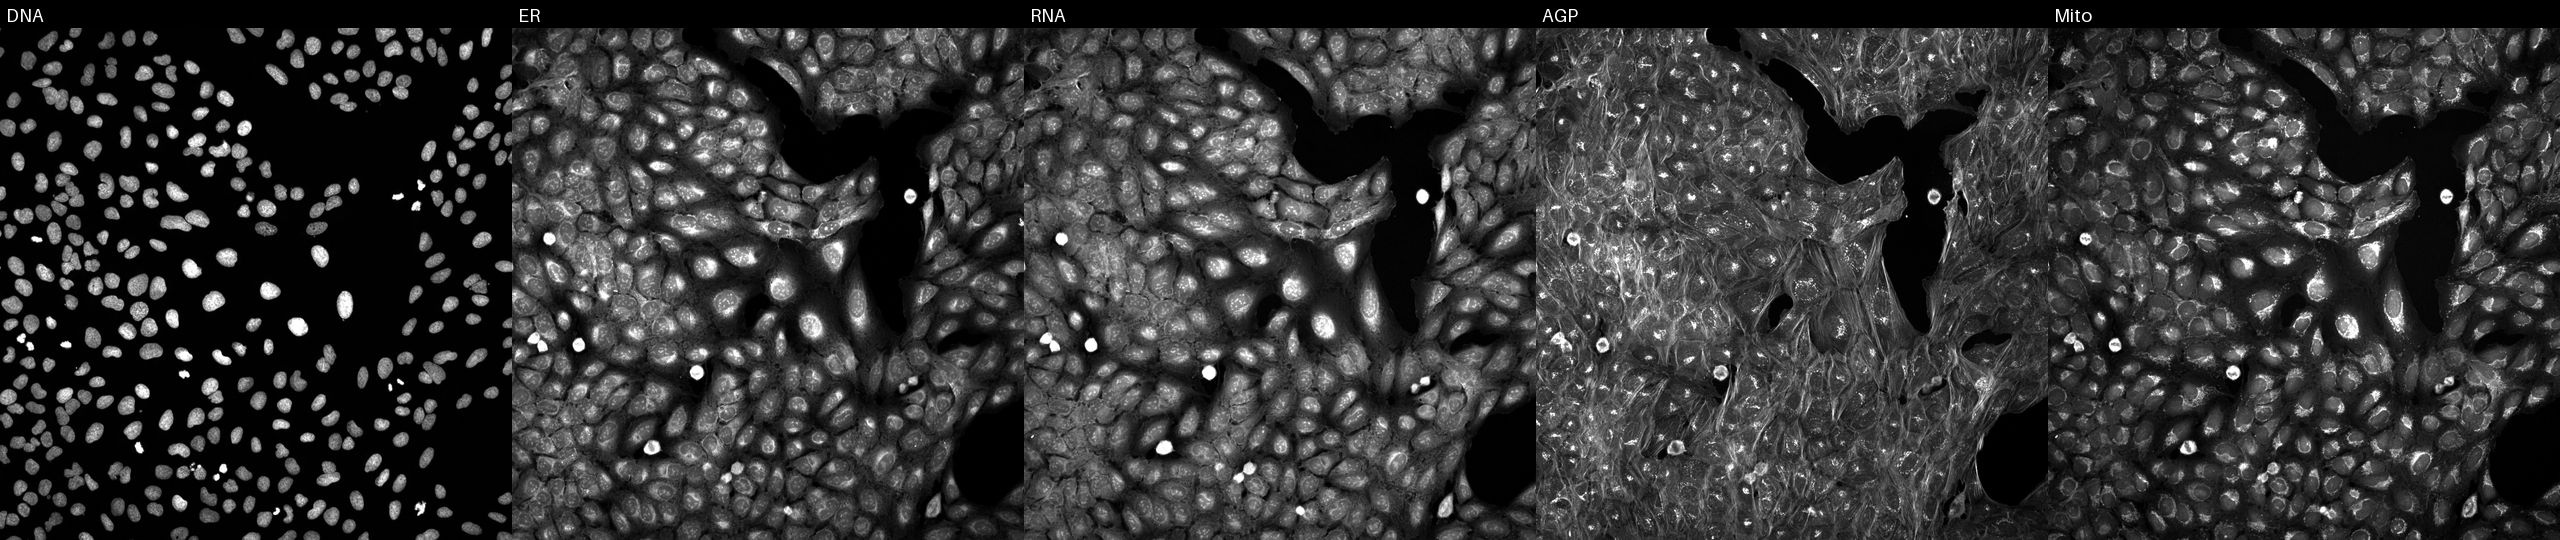
This image strip shows the five Cell Painting channels for a single field of U2OS cells perturbed with a small-molecule compound (InChIKey GYYRMJMXXLJZAB-UHFFFAOYSA-N) (JUMP id JCP2022_028645). Channels (left→right): Hoechst 33342, concanavalin A, SYTO 14, phalloidin and WGA, MitoTracker.